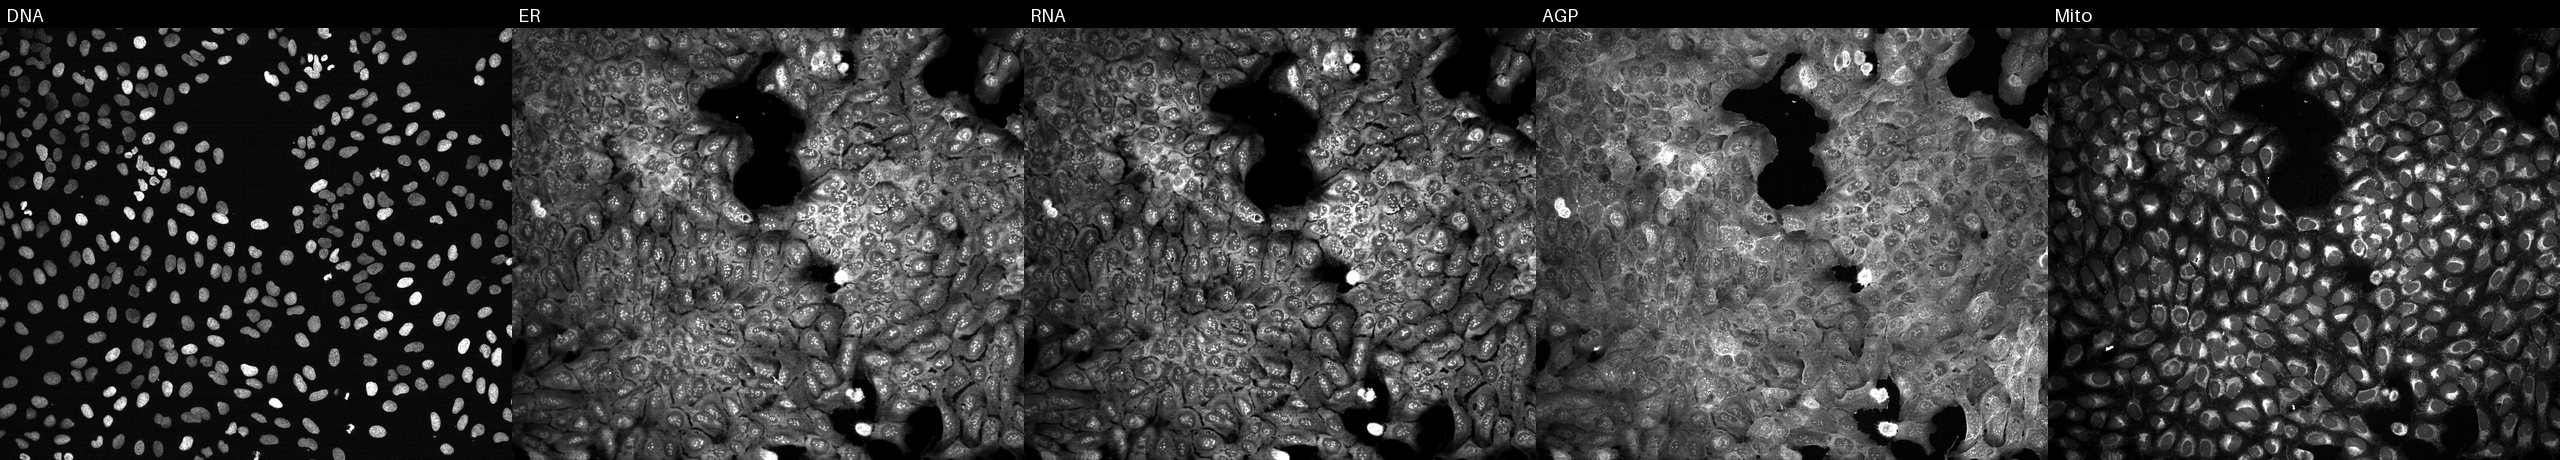
U2OS cells, Cell Painting assay, following CRISPR knockout of OSBPL1A (JUMP id JCP2022_804815). Panels show, left to right, DNA, ER, RNA, AGP, and Mito. Each panel is percentile-stretched 16-bit fluorescence.